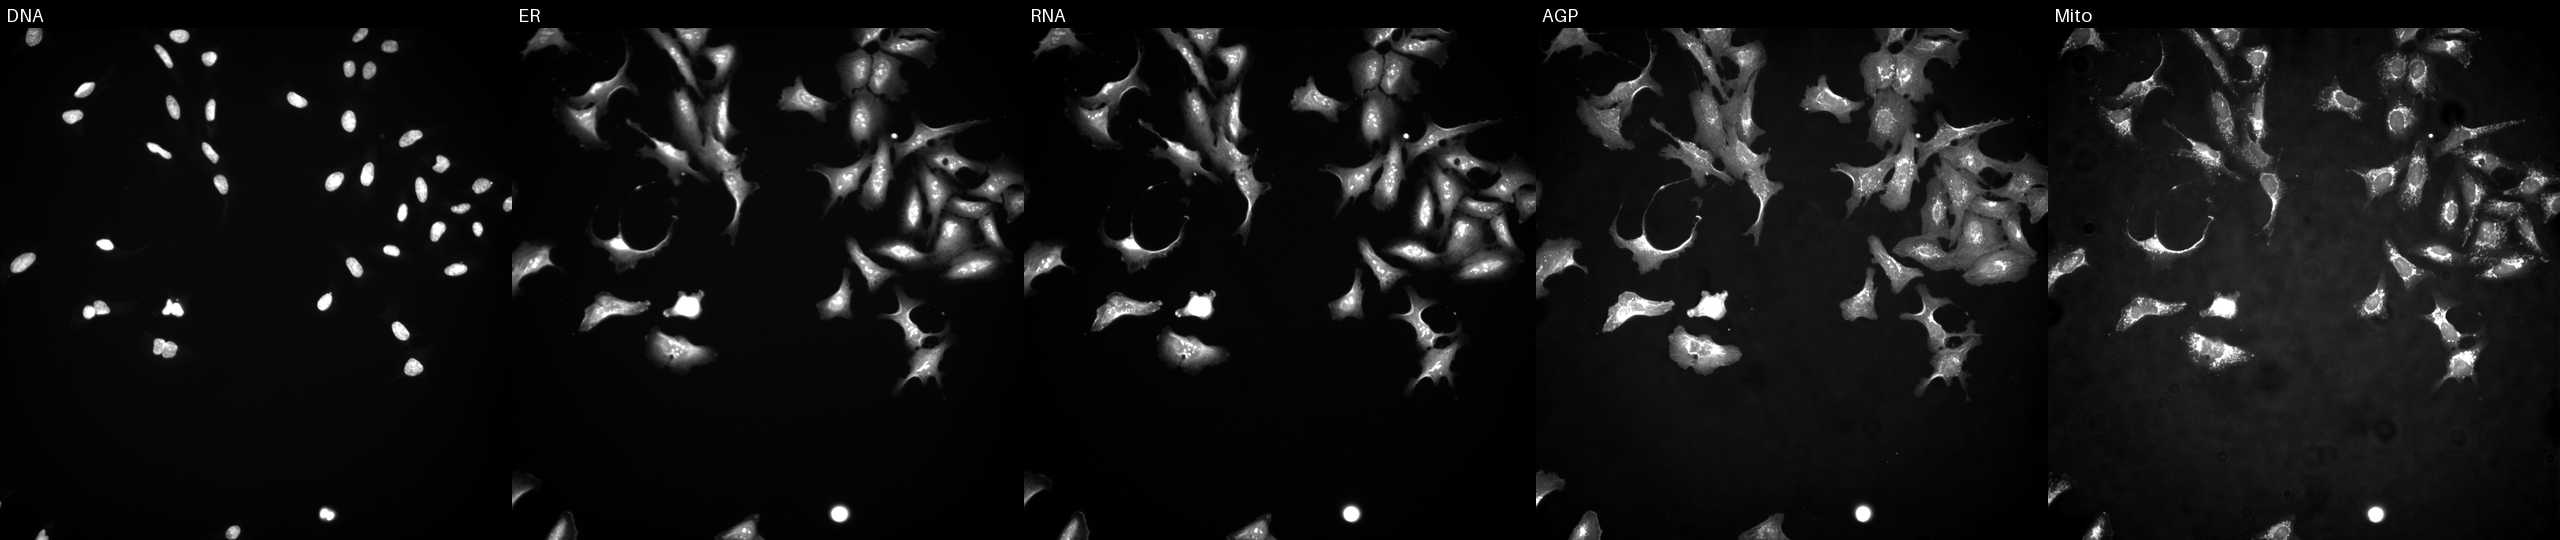
High-content fluorescence microscopy (Cell Painting). Cell line: U2OS. Perturbation: with SSX3 overexpressed (ORF). From left to right: DNA (nuclei); ER (endoplasmic reticulum); RNA (nucleoli and cytoplasmic RNA); AGP (actin cytoskeleton, Golgi, and plasma membrane); Mito (mitochondria).